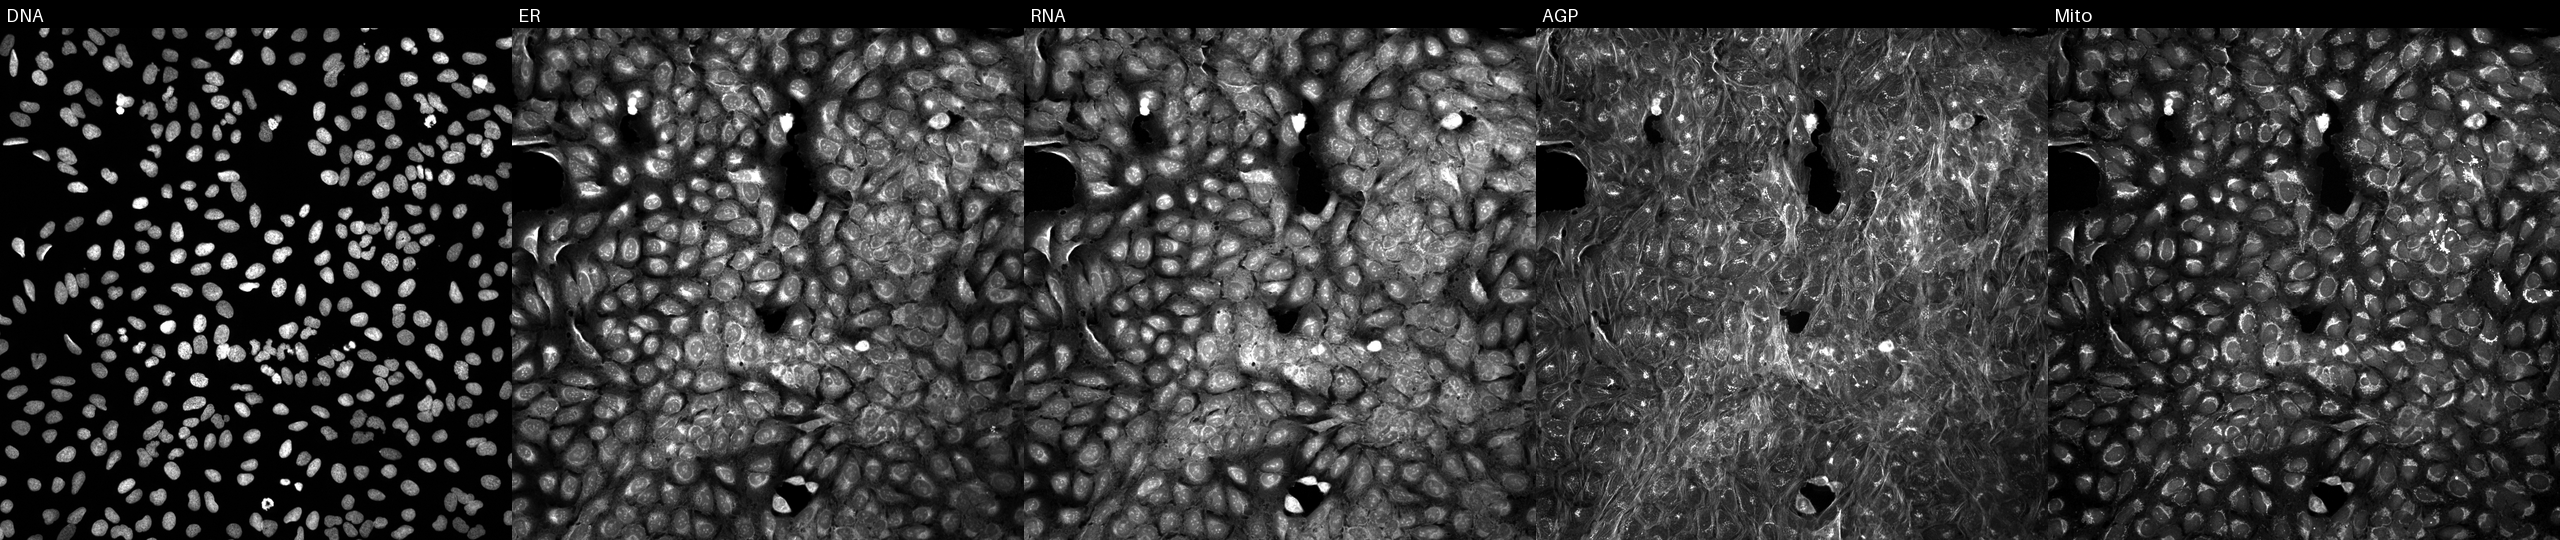
From left to right: DNA, ER, RNA, AGP, and Mito. U2OS osteosarcoma cells treated with DMSO vehicle only (negative control). Cell Painting assay, JUMP-CP dataset. Source 5, plate ACPJUM012, well F21.